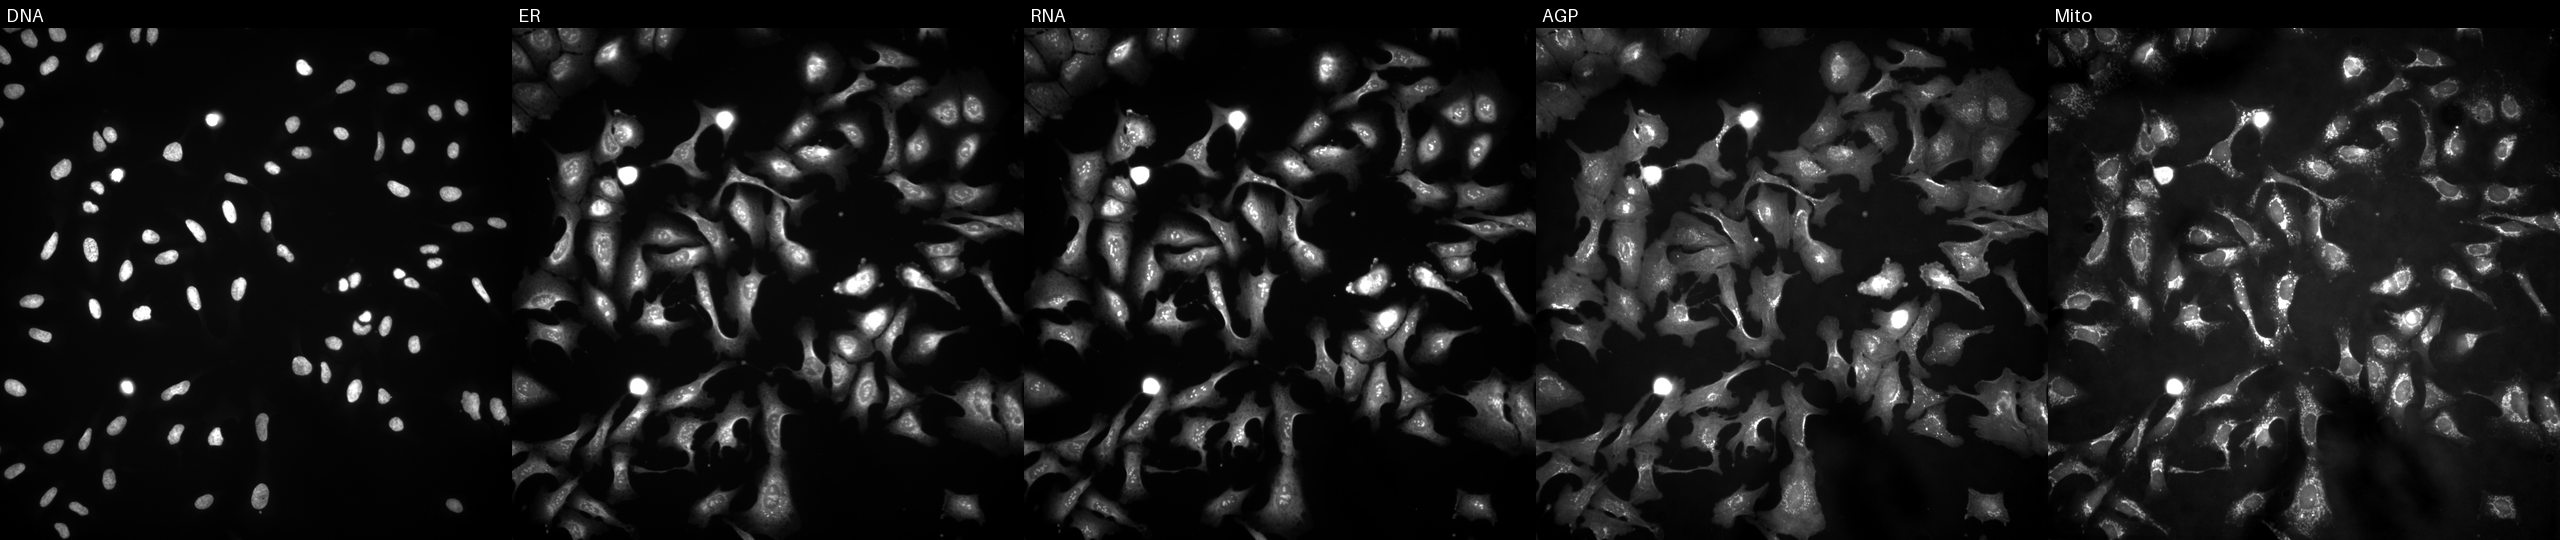
High-content fluorescence microscopy (Cell Painting). Cell line: U2OS. Perturbation: transduced with an ORF construct for TRIB2. The five panels, left to right, show DNA, ER, RNA, AGP, and Mito. Source 4, plate BR00121543, well H15.